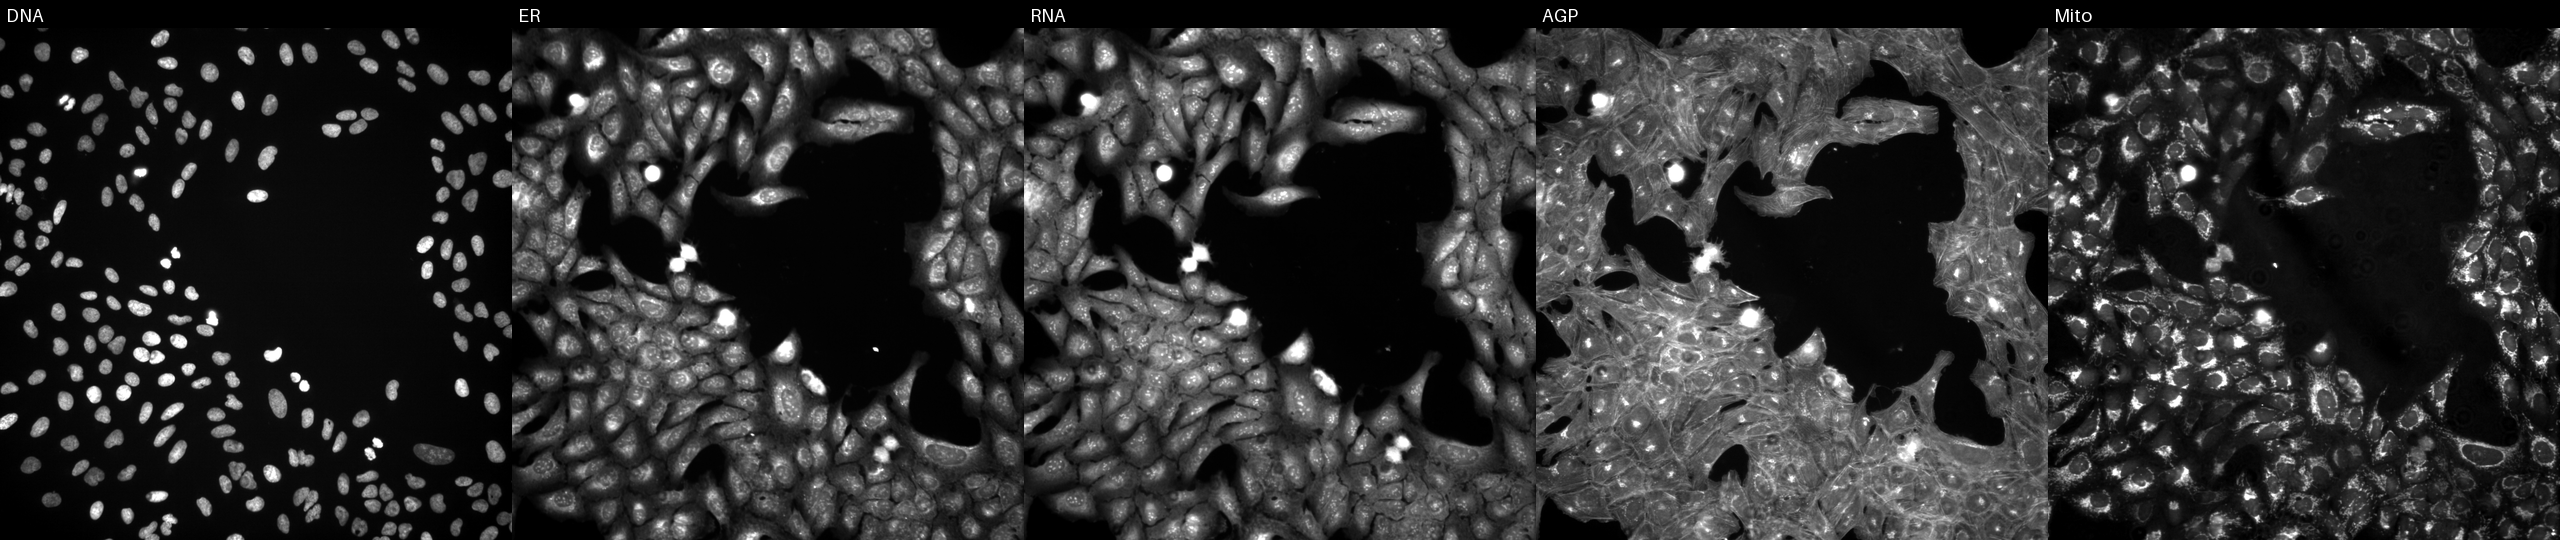
Channels (left→right): DNA, ER, RNA, AGP, and Mito. U2OS osteosarcoma cells perturbed with a small-molecule compound (InChIKey UGYXPZQILZRKJJ-UHFFFAOYSA-N) (JUMP id JCP2022_089172). Cell Painting assay, JUMP-CP dataset. Source 3, plate JCPQC053, well D23.